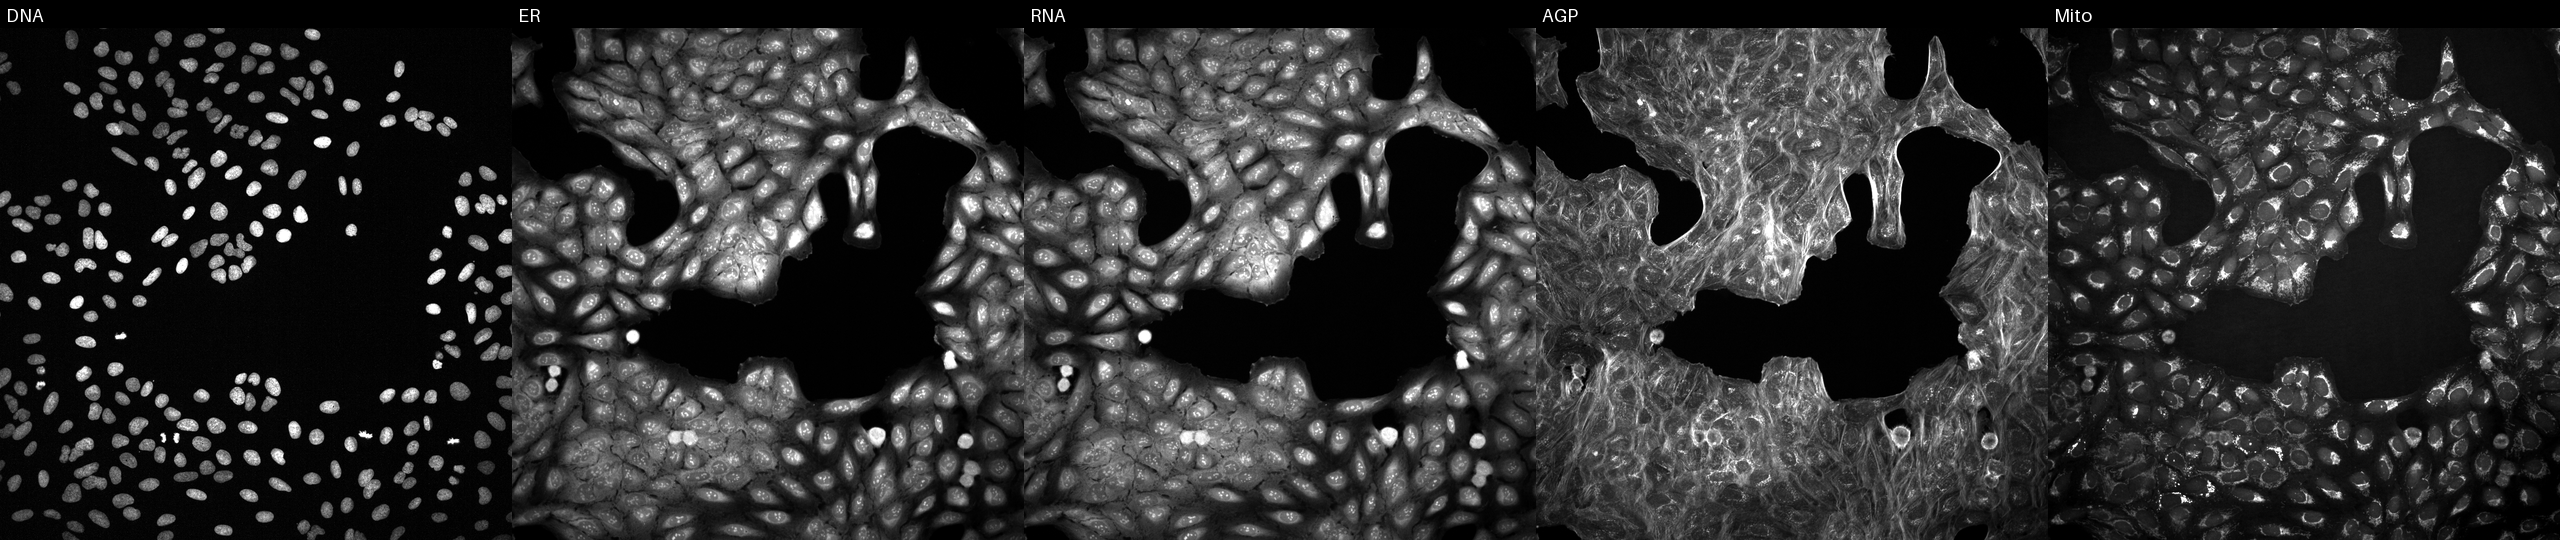
JUMP Cell Painting — COMPOUND plate. U2OS cells perturbed with a small-molecule compound (InChIKey RQRDKFBOKNKQTI-UHFFFAOYSA-N). Panels show, left to right, Hoechst 33342, concanavalin A, SYTO 14, phalloidin and WGA, MitoTracker.